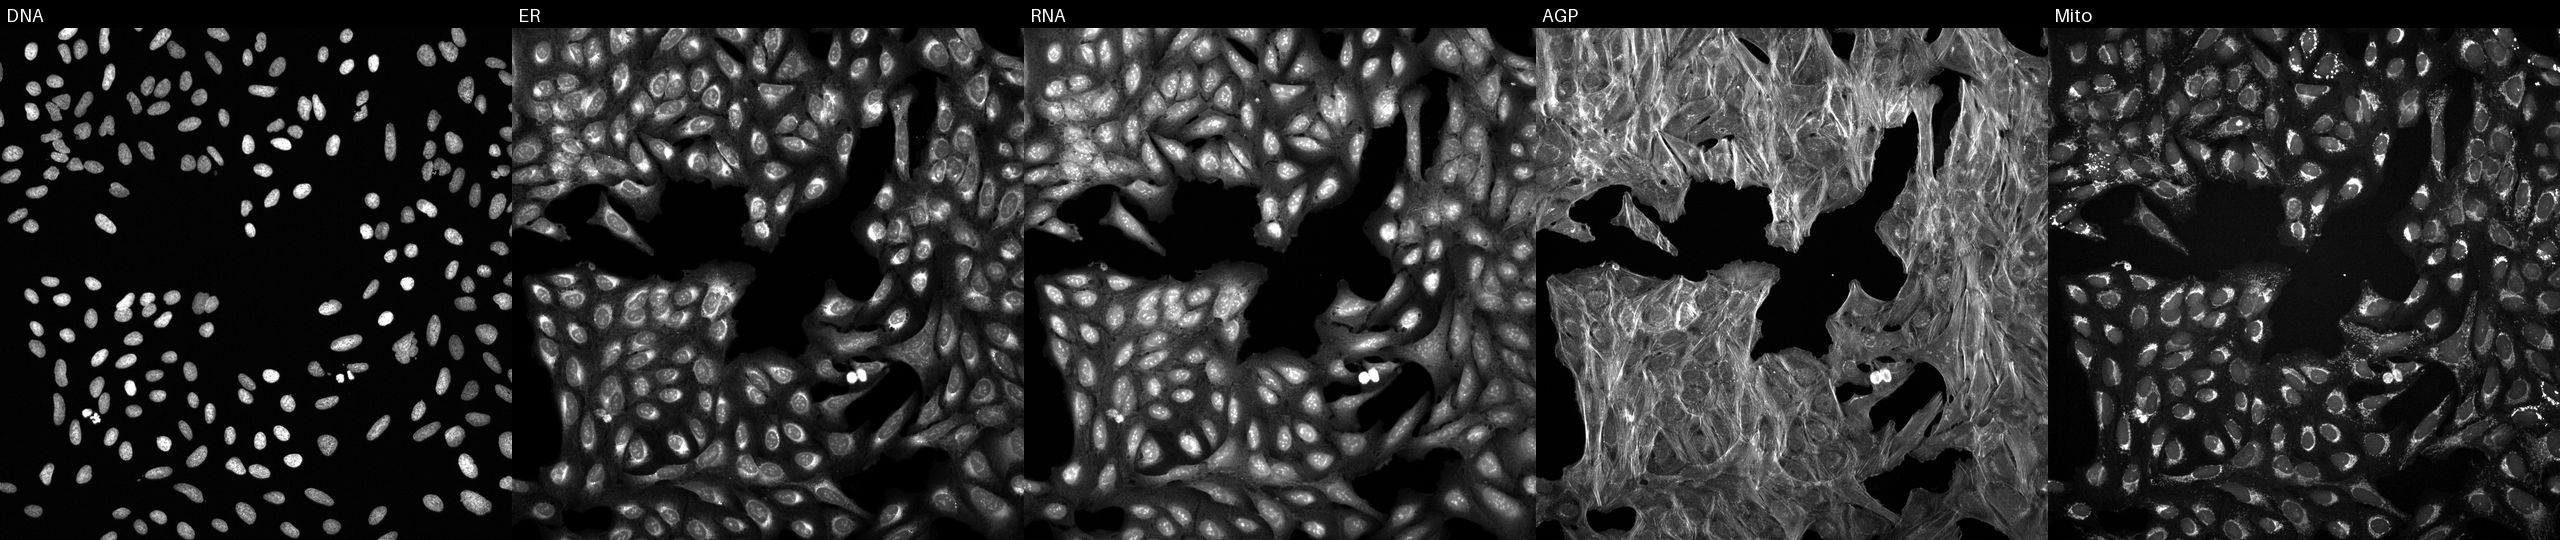
High-content fluorescence microscopy (Cell Painting). Cell line: U2OS. Perturbation: exposed to DMSO alone as a negative control. Channels (left→right): DNA, ER, RNA, AGP, and Mito.